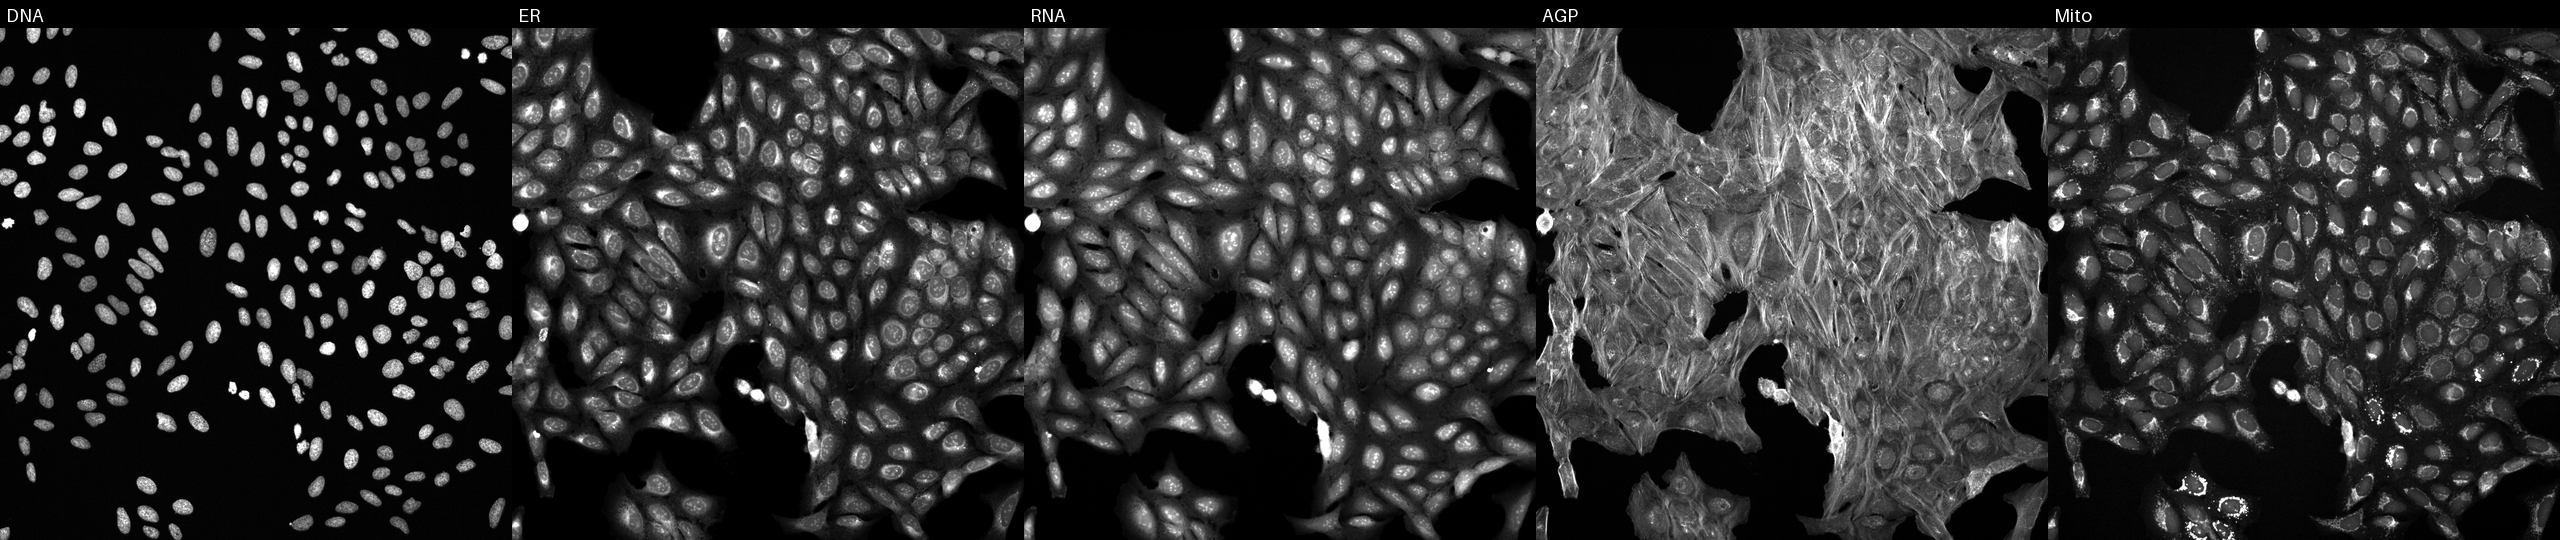
The five panels, left to right, show Hoechst 33342, concanavalin A, SYTO 14, phalloidin and WGA, MitoTracker. U2OS osteosarcoma cells treated with DMSO vehicle only (negative control) (JUMP id JCP2022_033924). Cell Painting assay, JUMP-CP dataset.